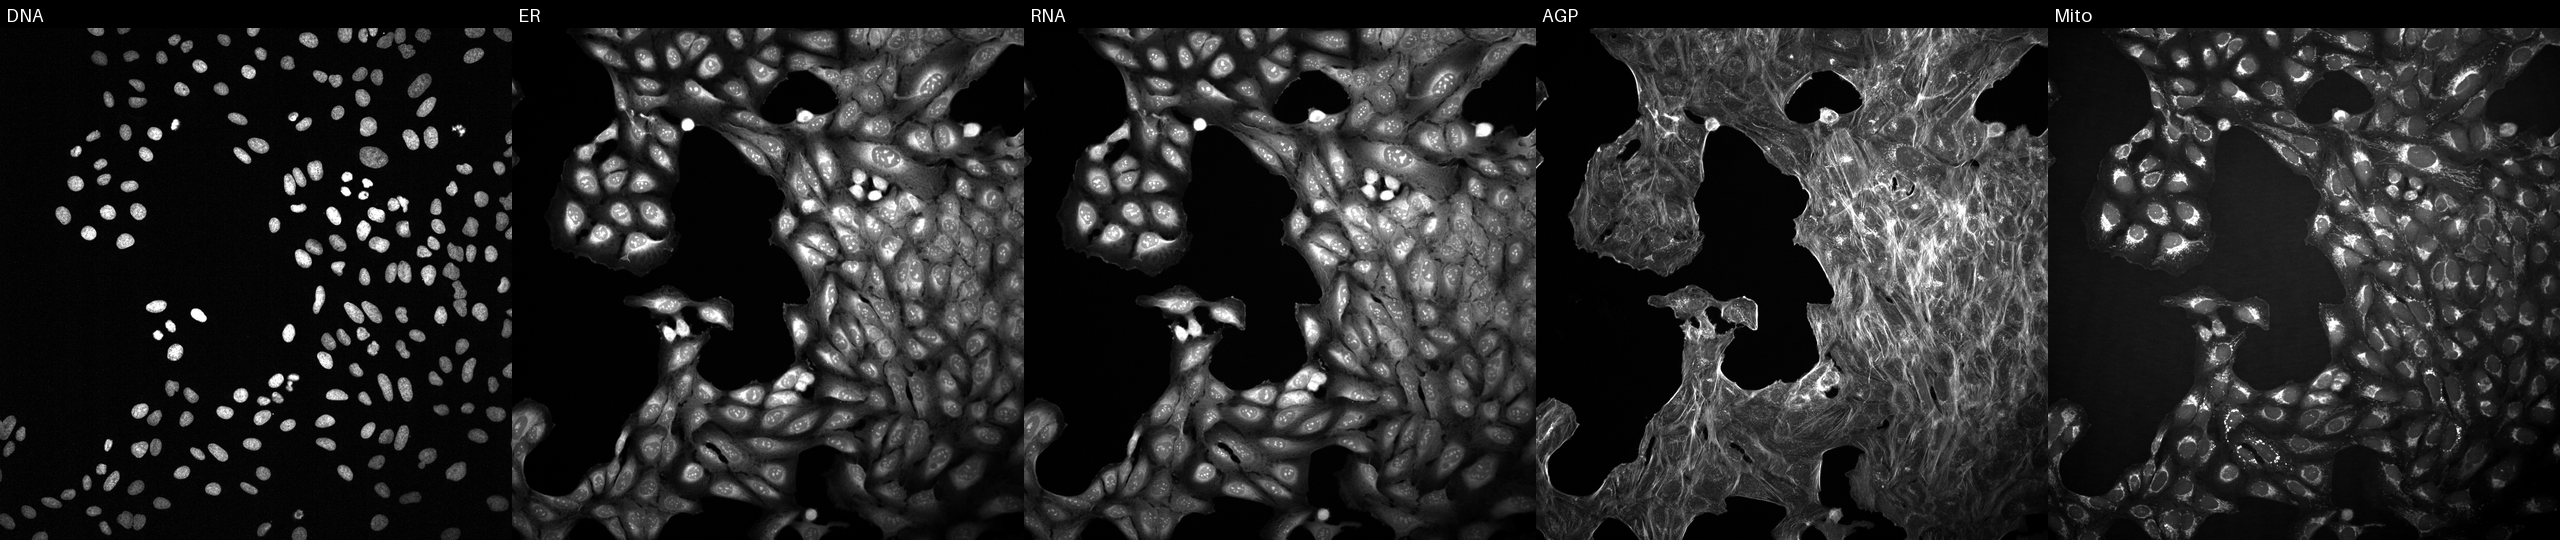
The five panels, left to right, show Hoechst 33342, concanavalin A, SYTO 14, phalloidin and WGA, MitoTracker. U2OS osteosarcoma cells exposed to DMSO alone as a negative control (JUMP id JCP2022_033924). Cell Painting assay, JUMP-CP dataset.